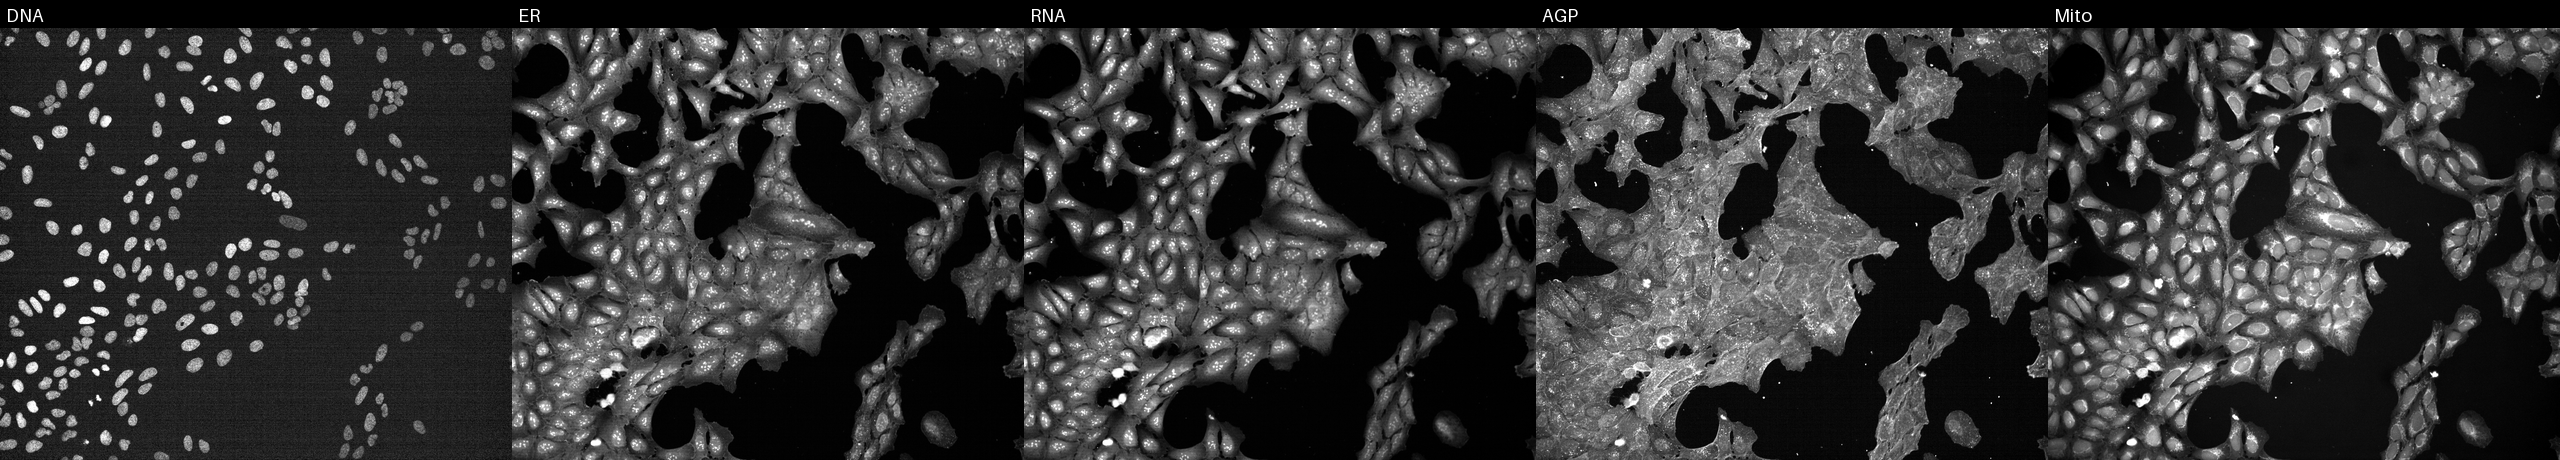
Five-channel Cell Painting image of U2OS cells exposed to a small-molecule compound (InChIKey IBAQFPQHRJAVAV-UHFFFAOYSA-N). From left to right: DNA, ER, RNA, AGP, and Mito. Source 7, plate CP1-SC1-25, well F17.